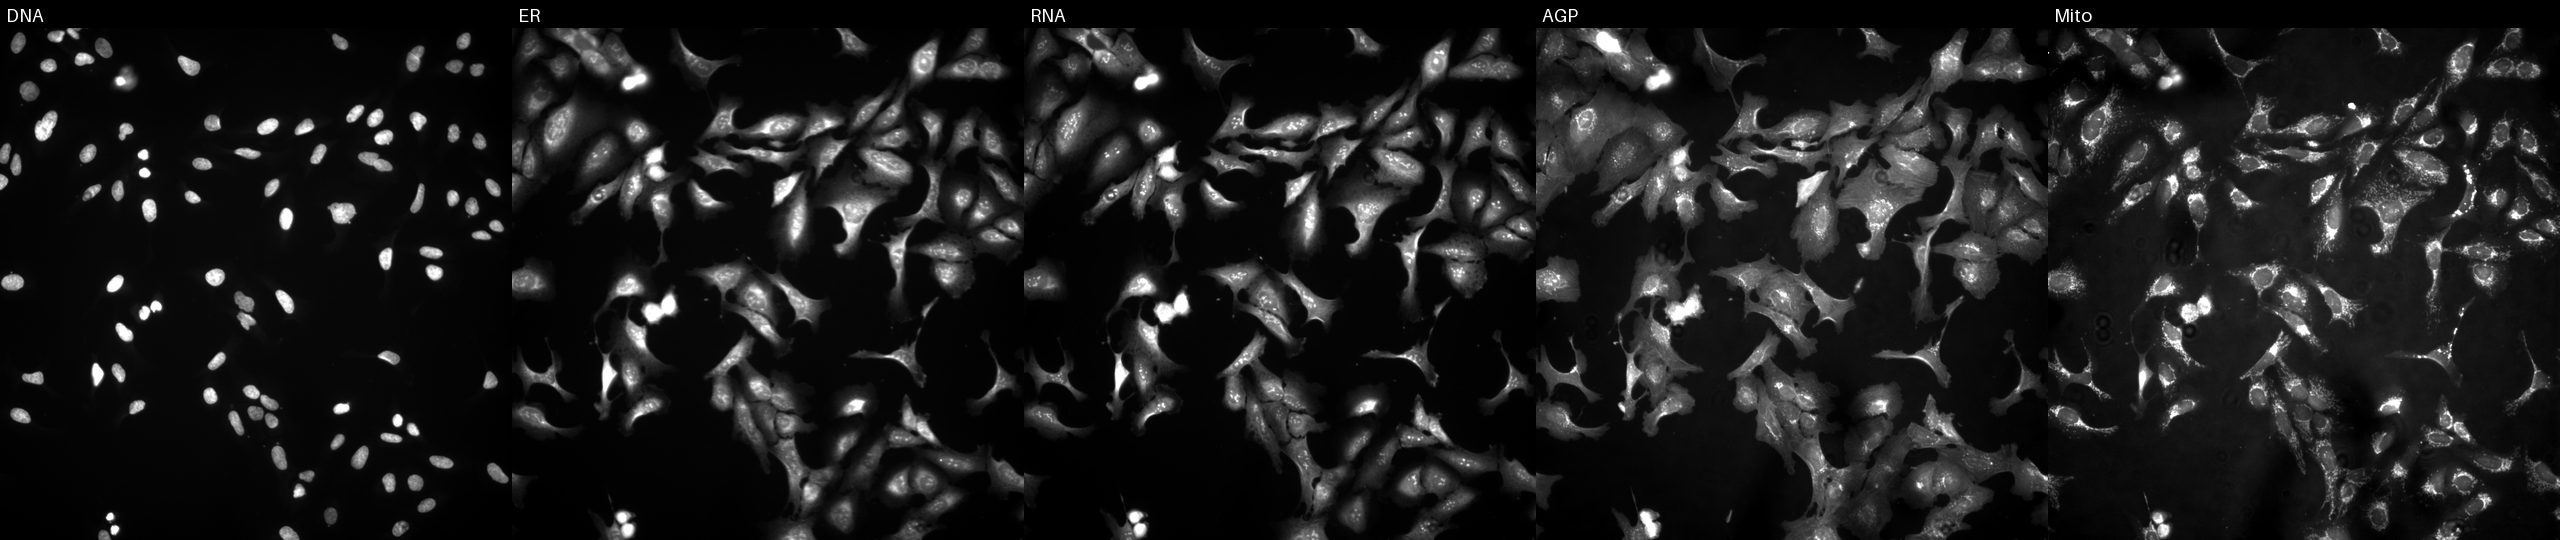
Five-channel Cell Painting image of U2OS cells overexpressing RBM10 via ORF transduction. Panels show, left to right, DNA, ER, RNA, AGP, and Mito.